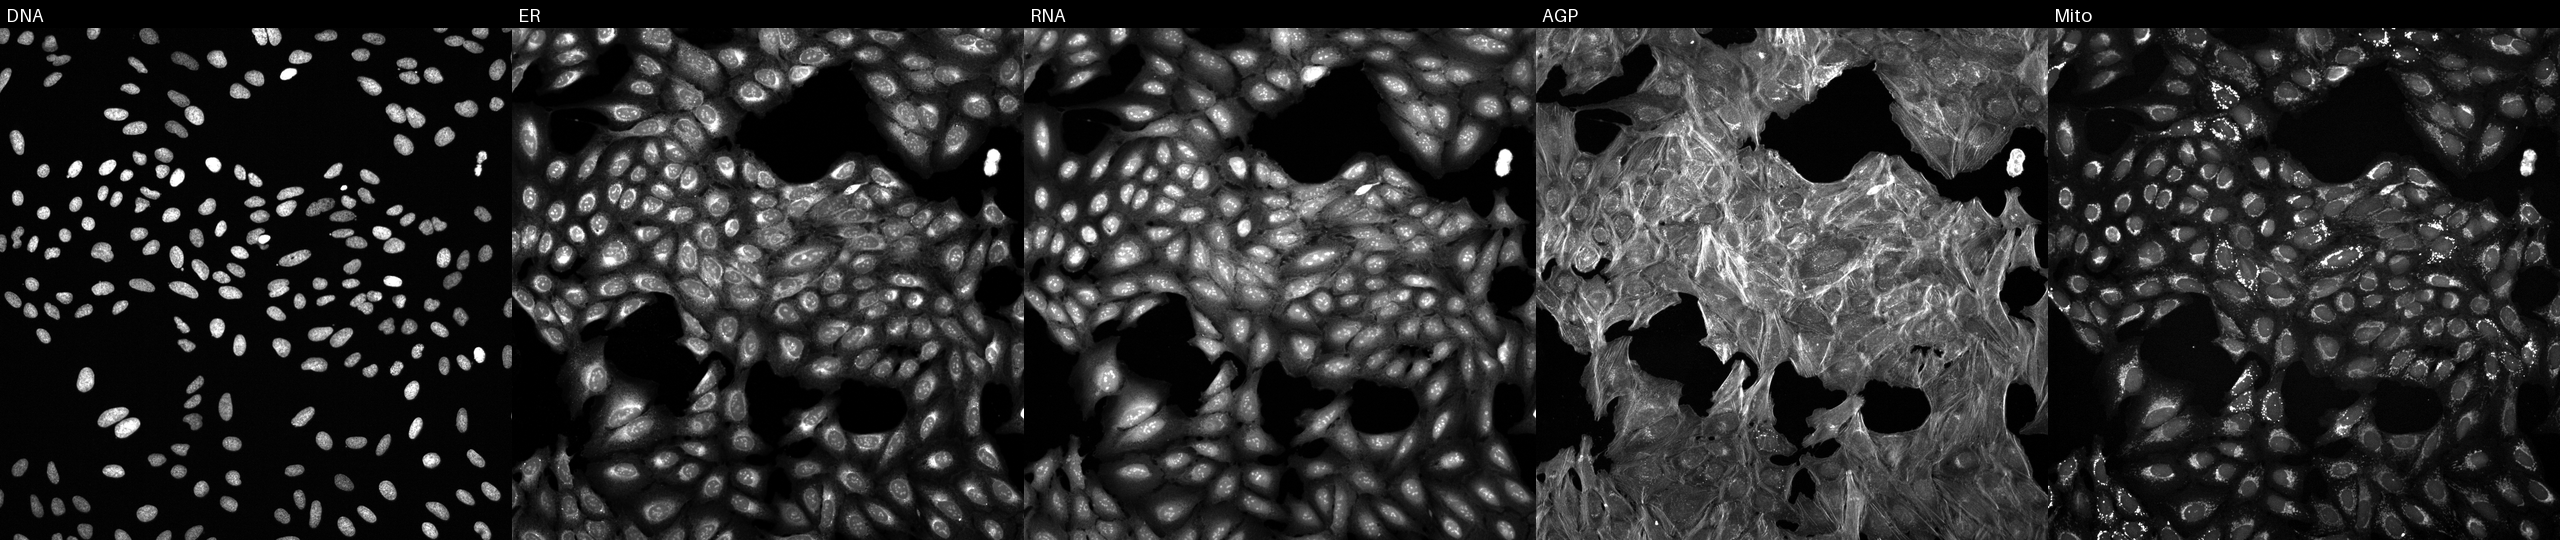
JUMP Cell Painting — COMPOUND plate. U2OS cells exposed to a small-molecule compound (InChIKey JDISKFBJWUTNGJ-UHFFFAOYSA-N) [SMILES: O=C(NC1CC1)c1ccc2nc(-n3cccc3)sc2c1] (JUMP id JCP2022_039040). Channels (left→right): Hoechst 33342, concanavalin A, SYTO 14, phalloidin and WGA, MitoTracker. Source 6, plate 110000293082, well O17.